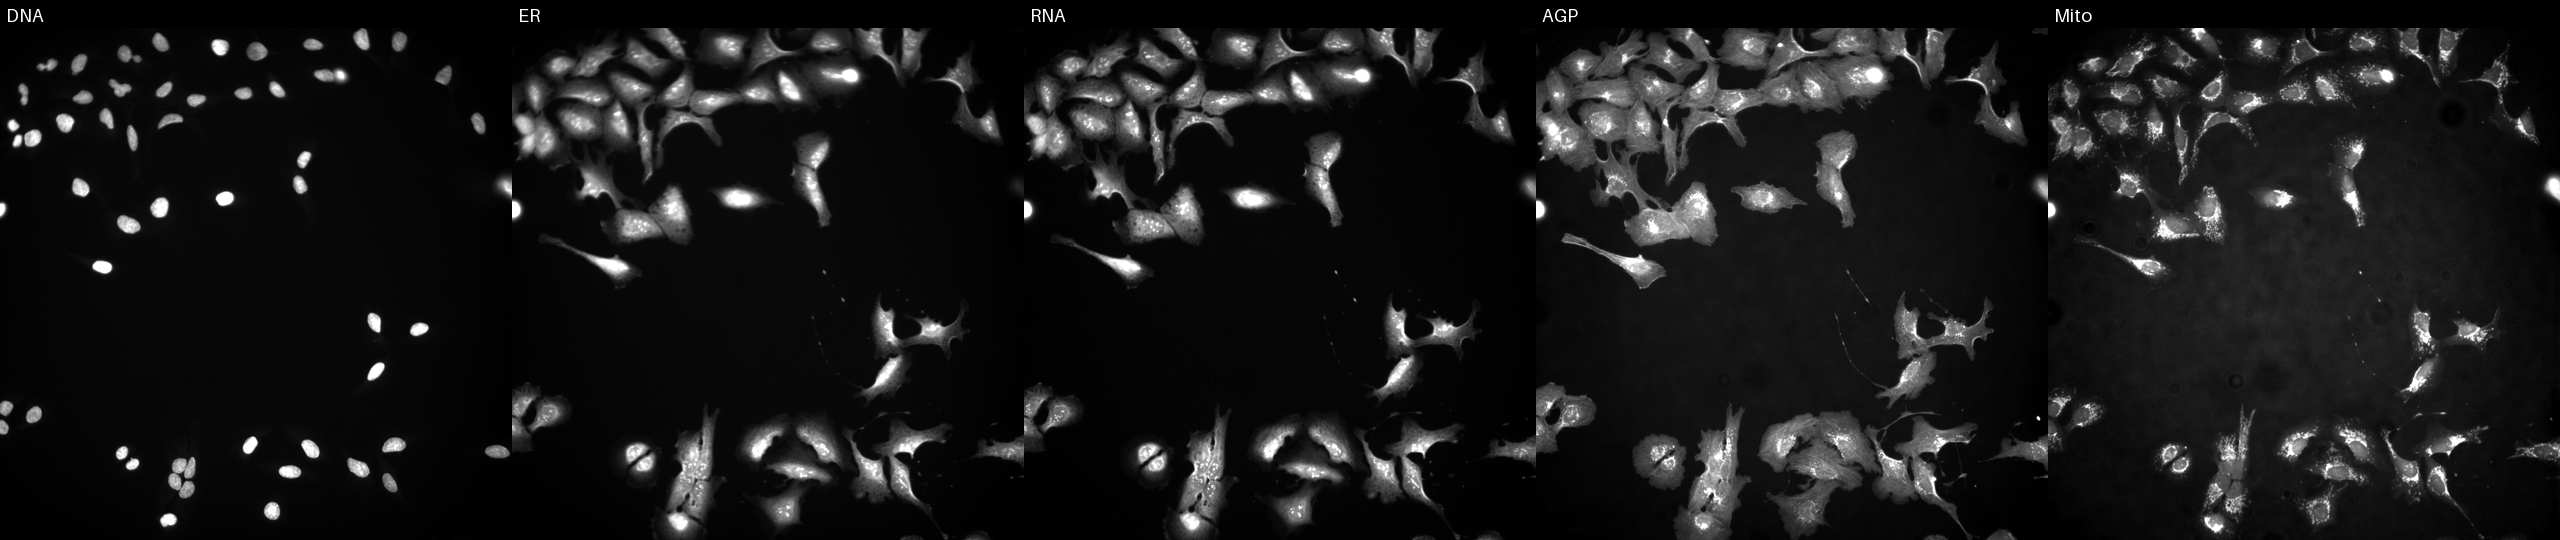
This image strip shows the five Cell Painting channels for a single field of U2OS cells transduced with an ORF construct for PVRIG (JUMP id JCP2022_903780). From left to right: DNA, ER, RNA, AGP, and Mito.